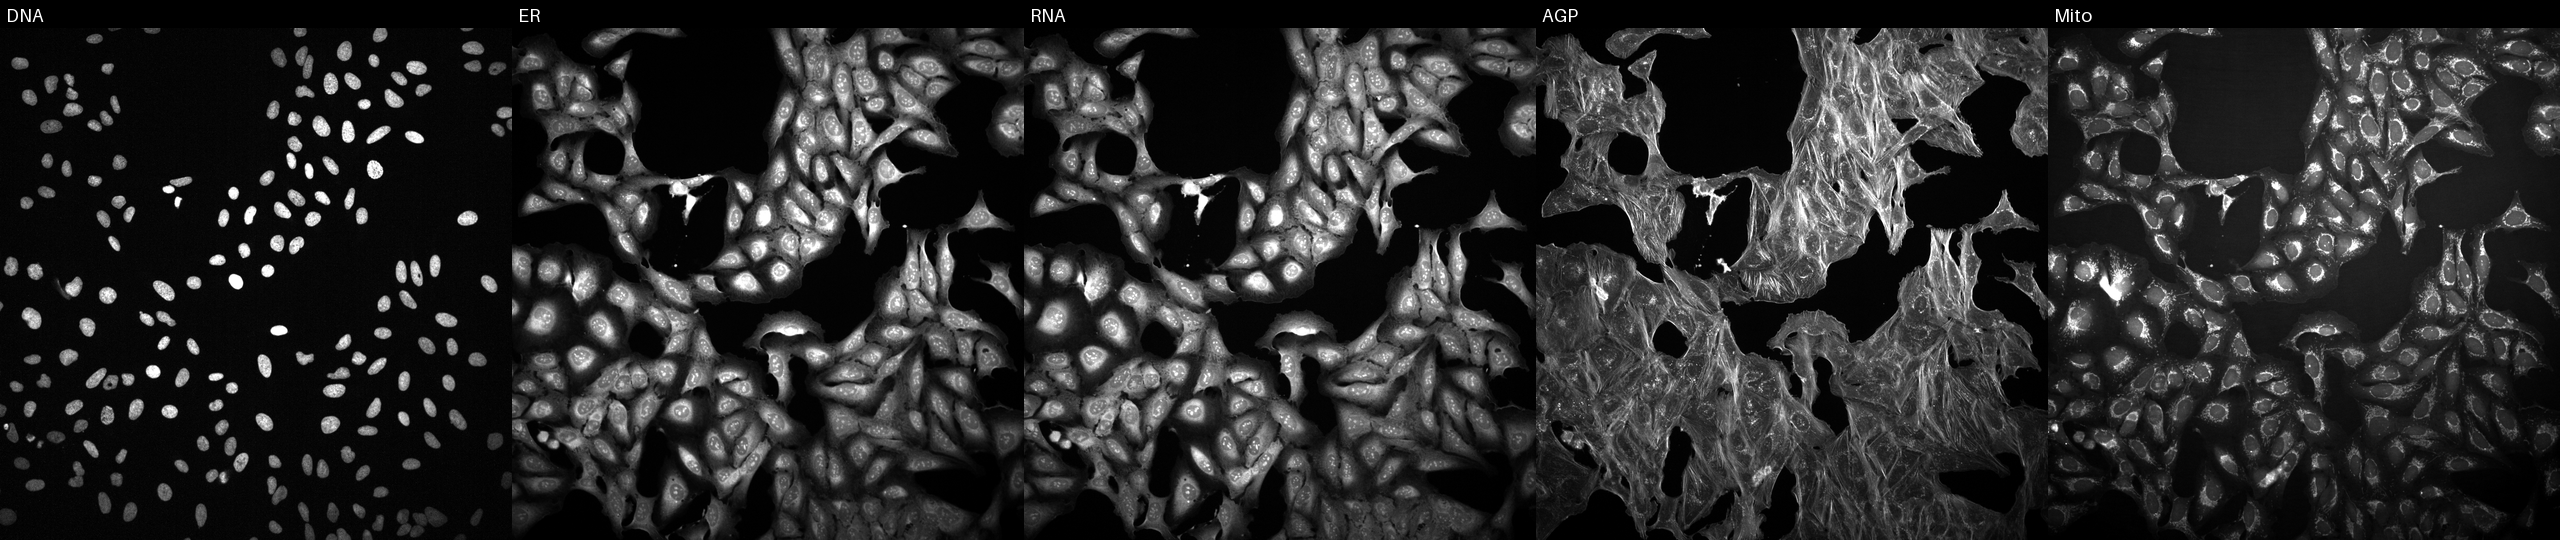
JUMP Cell Painting — TARGET2 plate. U2OS cells exposed to a small-molecule compound. Panels show, left to right, Hoechst 33342, concanavalin A, SYTO 14, phalloidin and WGA, MitoTracker.